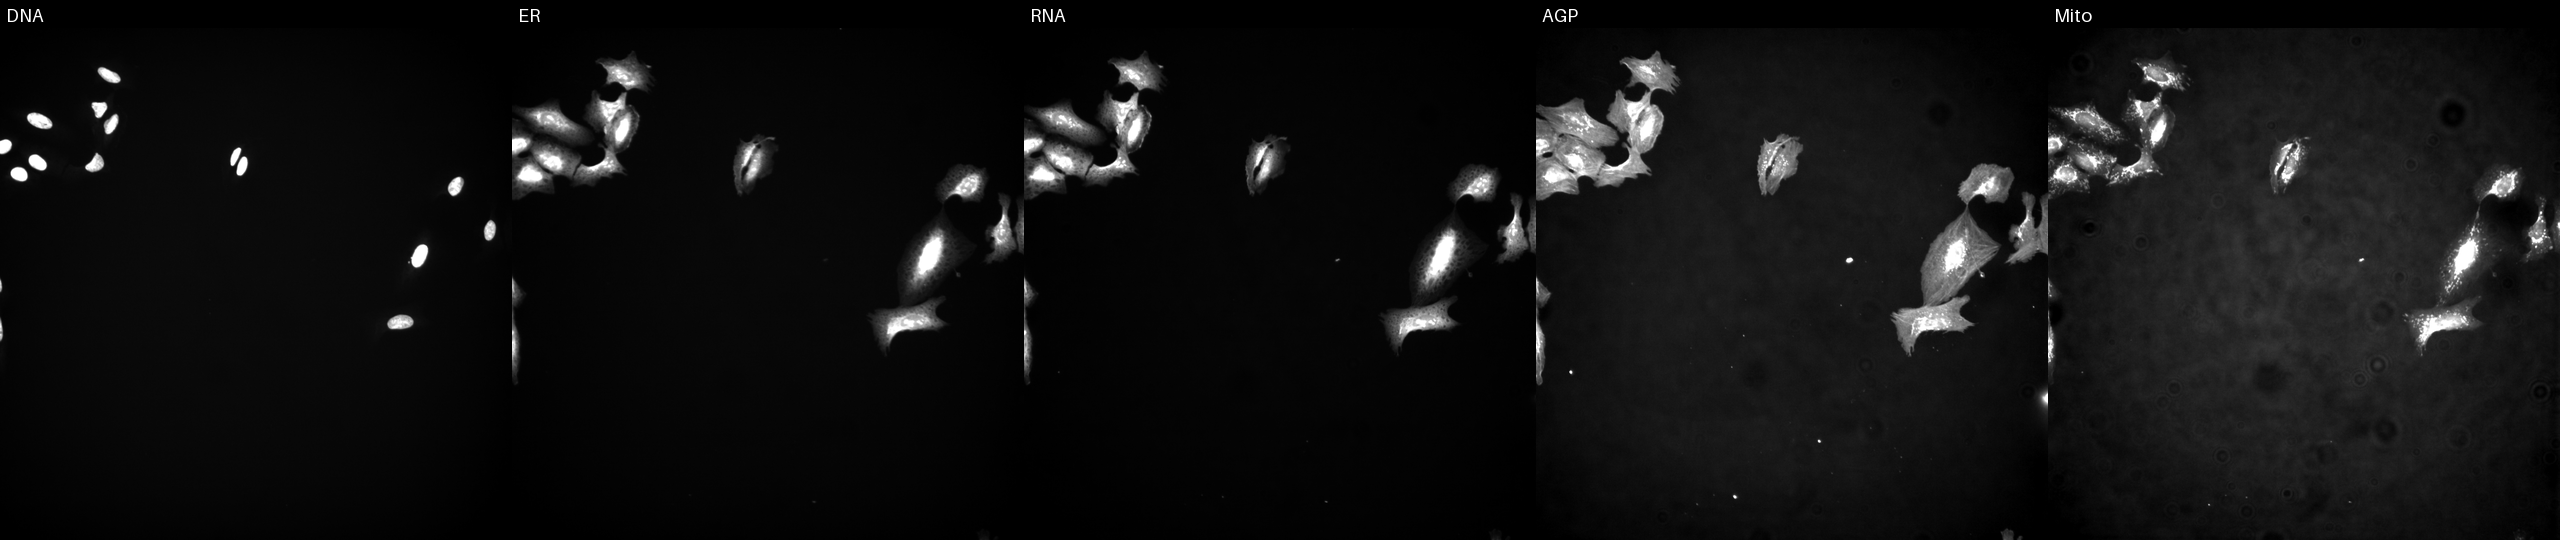
This image strip shows the five Cell Painting channels for a single field of U2OS cells with ITK overexpressed (ORF). From left to right: DNA, ER, RNA, AGP, and Mito. Source 4, plate BR00123945, well O08.